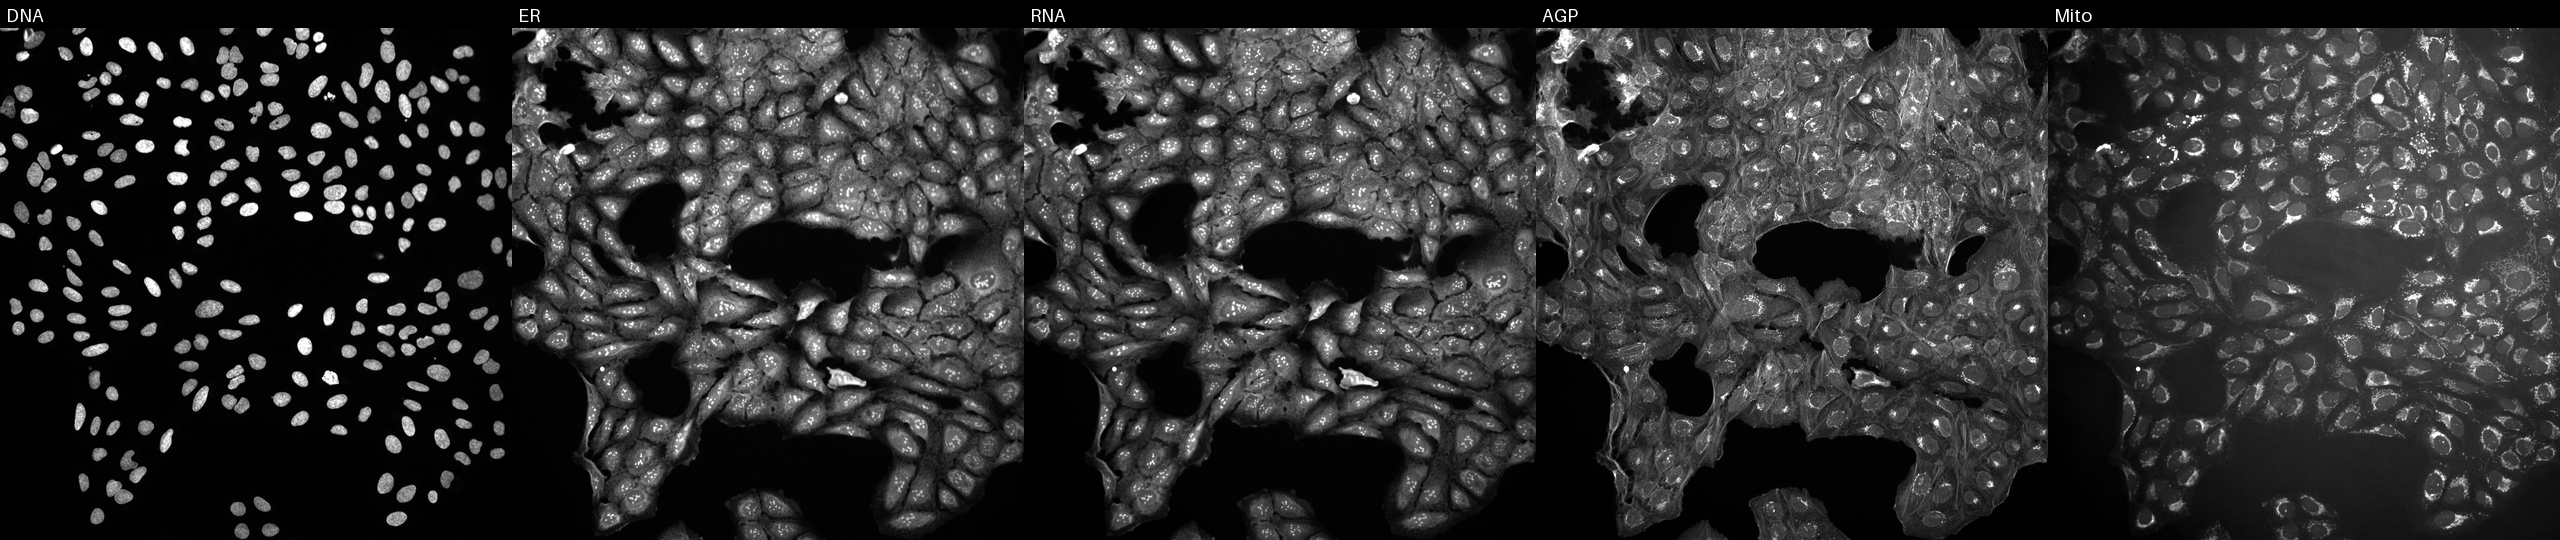
JUMP Cell Painting — COMPOUND plate. U2OS cells in an empty control well (no perturbation) (JUMP id JCP2022_999999). Channels (left→right): DNA, ER, RNA, AGP, and Mito. Source 10, plate Dest210531-152149, well D16.